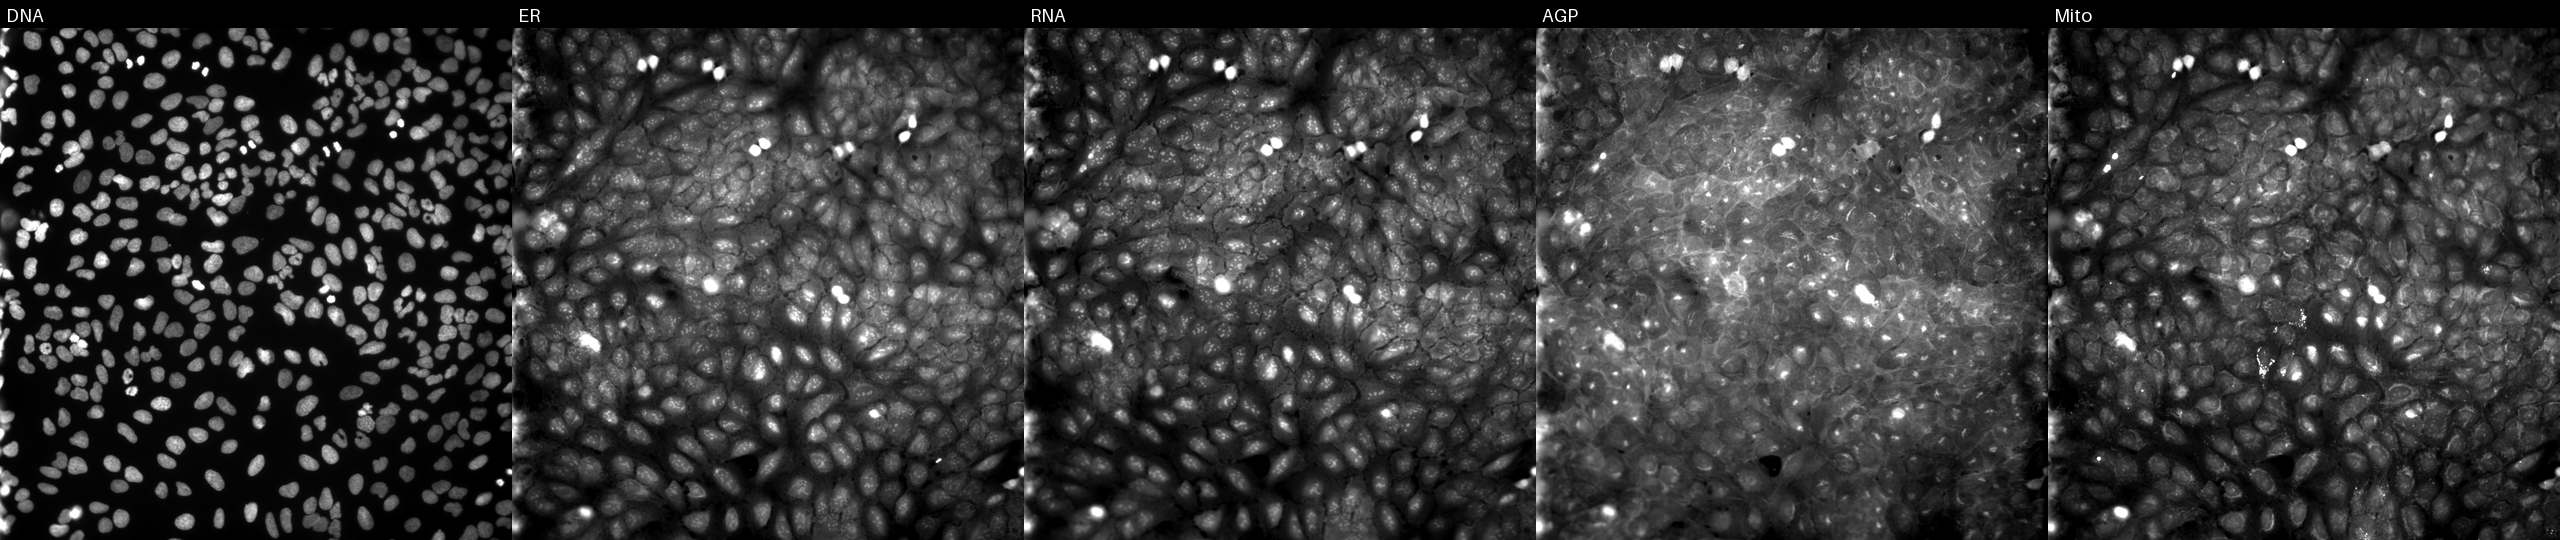
High-content fluorescence microscopy (Cell Painting). Cell line: U2OS. Perturbation: exposed to a small-molecule compound (InChIKey RMMKNGUWKCNLHE-UHFFFAOYSA-N) (JUMP id JCP2022_079325). From left to right: DNA (nuclei); ER (endoplasmic reticulum); RNA (nucleoli and cytoplasmic RNA); AGP (actin cytoskeleton, Golgi, and plasma membrane); Mito (mitochondria).